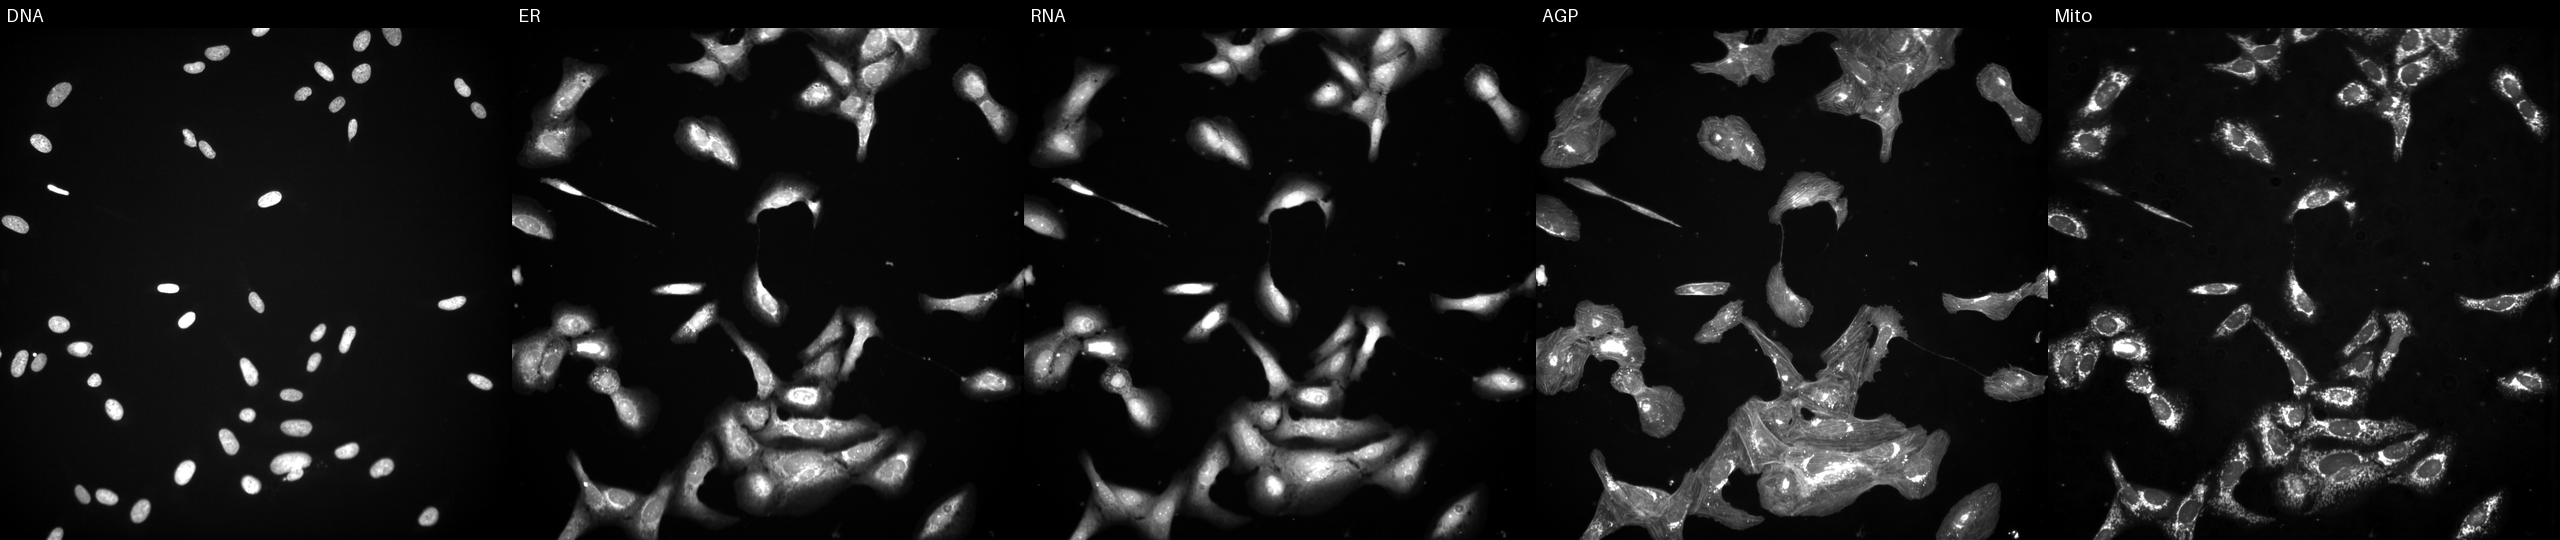
Five-channel Cell Painting image of U2OS cells exposed to a small-molecule compound (InChIKey SOTGJZHAXJTVBA-UHFFFAOYSA-N) (JUMP id JCP2022_084641). Channels (left→right): DNA (nuclei); ER (endoplasmic reticulum); RNA (nucleoli and cytoplasmic RNA); AGP (actin cytoskeleton, Golgi, and plasma membrane); Mito (mitochondria).